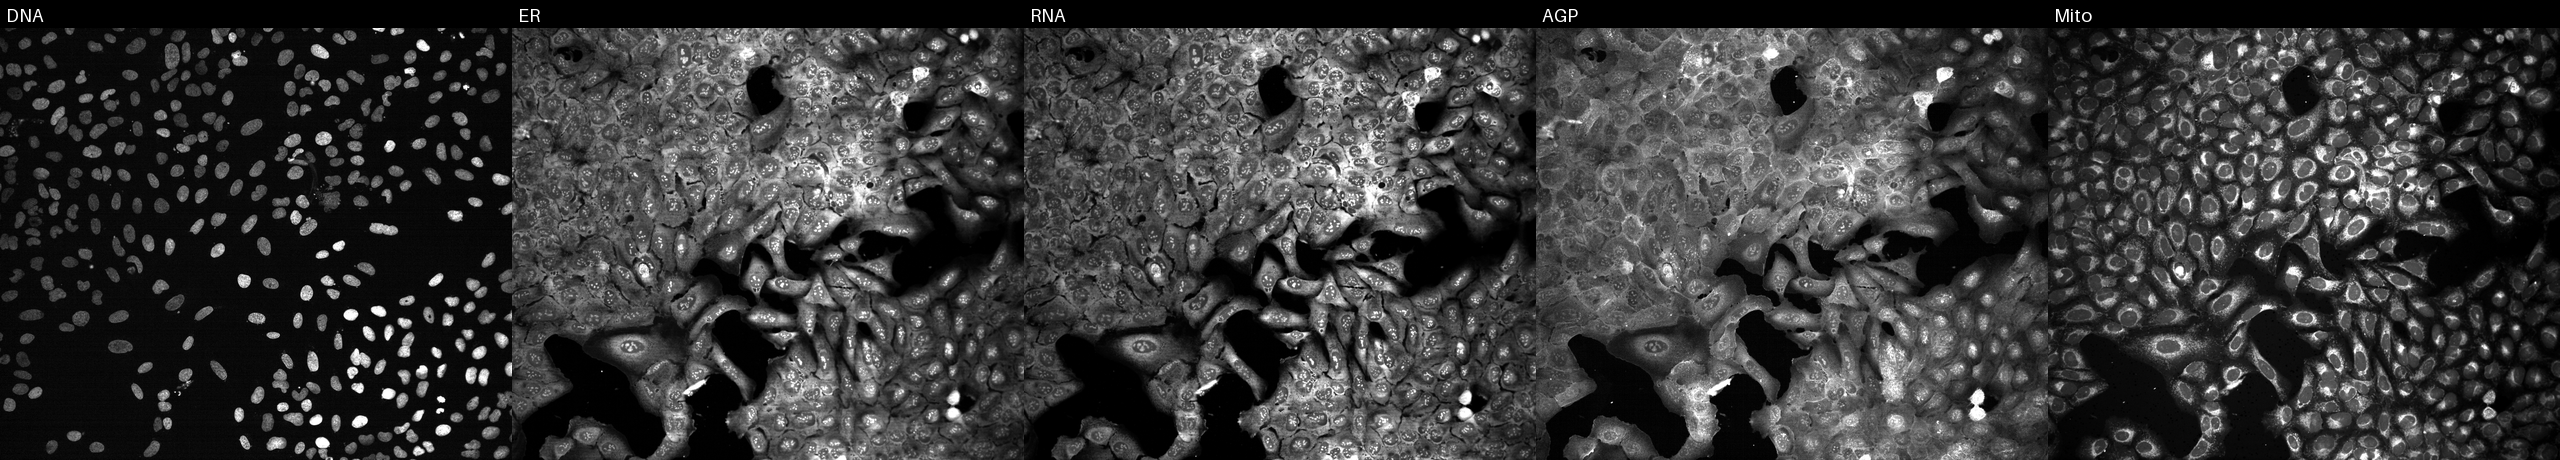
Panels show, left to right, DNA, ER, RNA, AGP, and Mito. U2OS osteosarcoma cells CRISPR-edited to disrupt GDF9 (JUMP id JCP2022_802659). Cell Painting assay, JUMP-CP dataset.